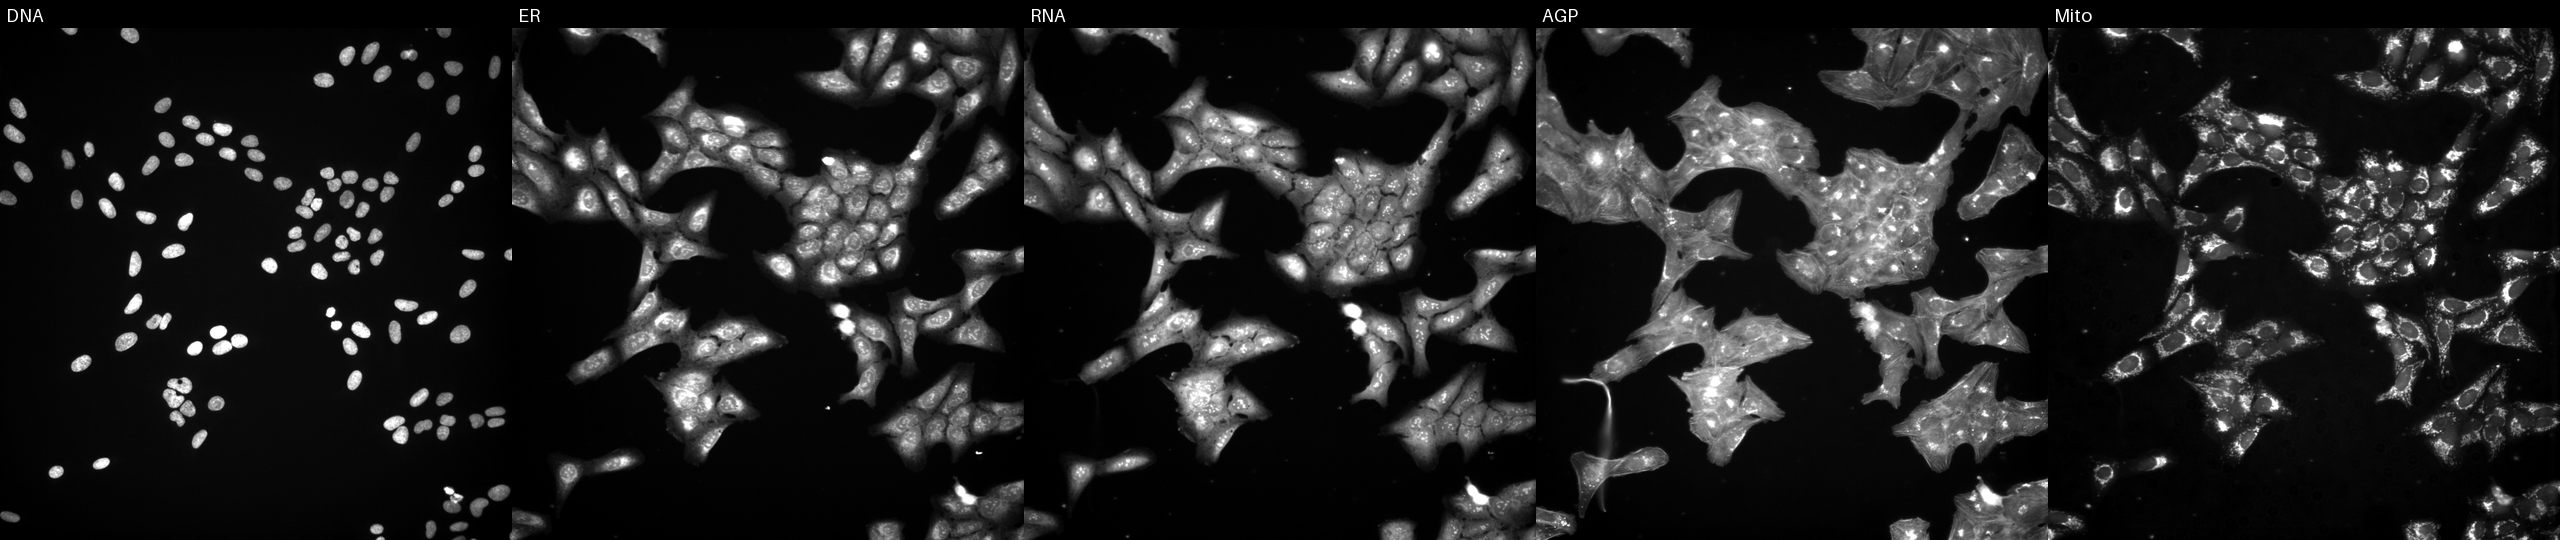
This image strip shows the five Cell Painting channels for a single field of U2OS cells exposed to a small-molecule compound (InChIKey OKSJPILHDREZGI-UHFFFAOYSA-N). Channels (left→right): DNA (nuclei); ER (endoplasmic reticulum); RNA (nucleoli and cytoplasmic RNA); AGP (actin cytoskeleton, Golgi, and plasma membrane); Mito (mitochondria).